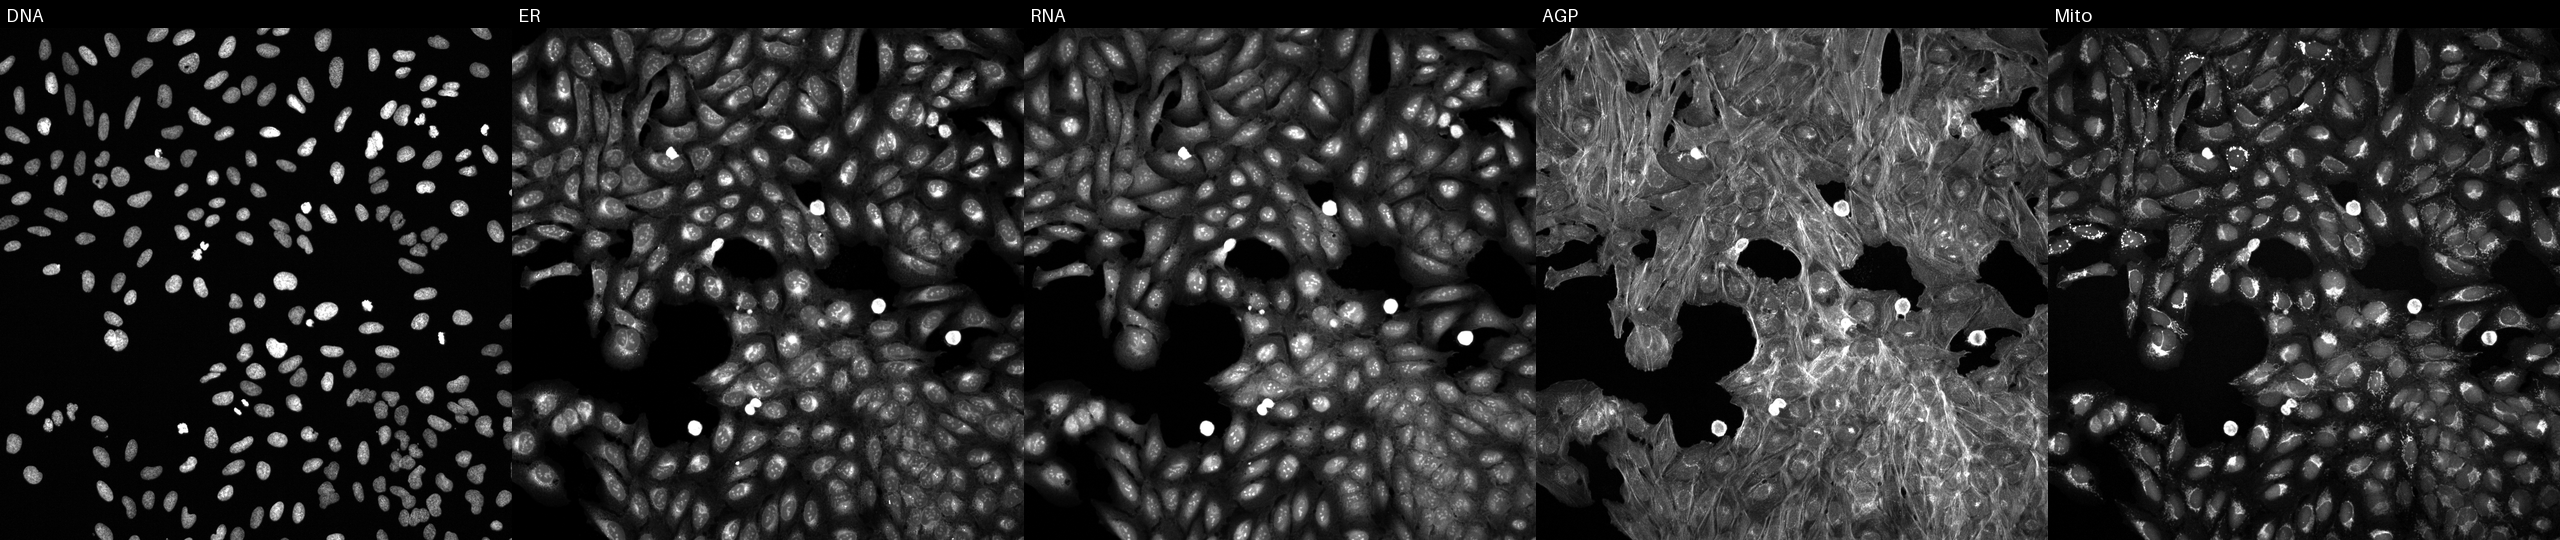
U2OS cells, Cell Painting assay, exposed to the positive-control compound TC-S-7004 (JUMP id JCP2022_012818). Channels (left→right): Hoechst 33342, concanavalin A, SYTO 14, phalloidin and WGA, MitoTracker. Each panel is percentile-stretched 16-bit fluorescence. Source 6, plate 110000293082, well P01.